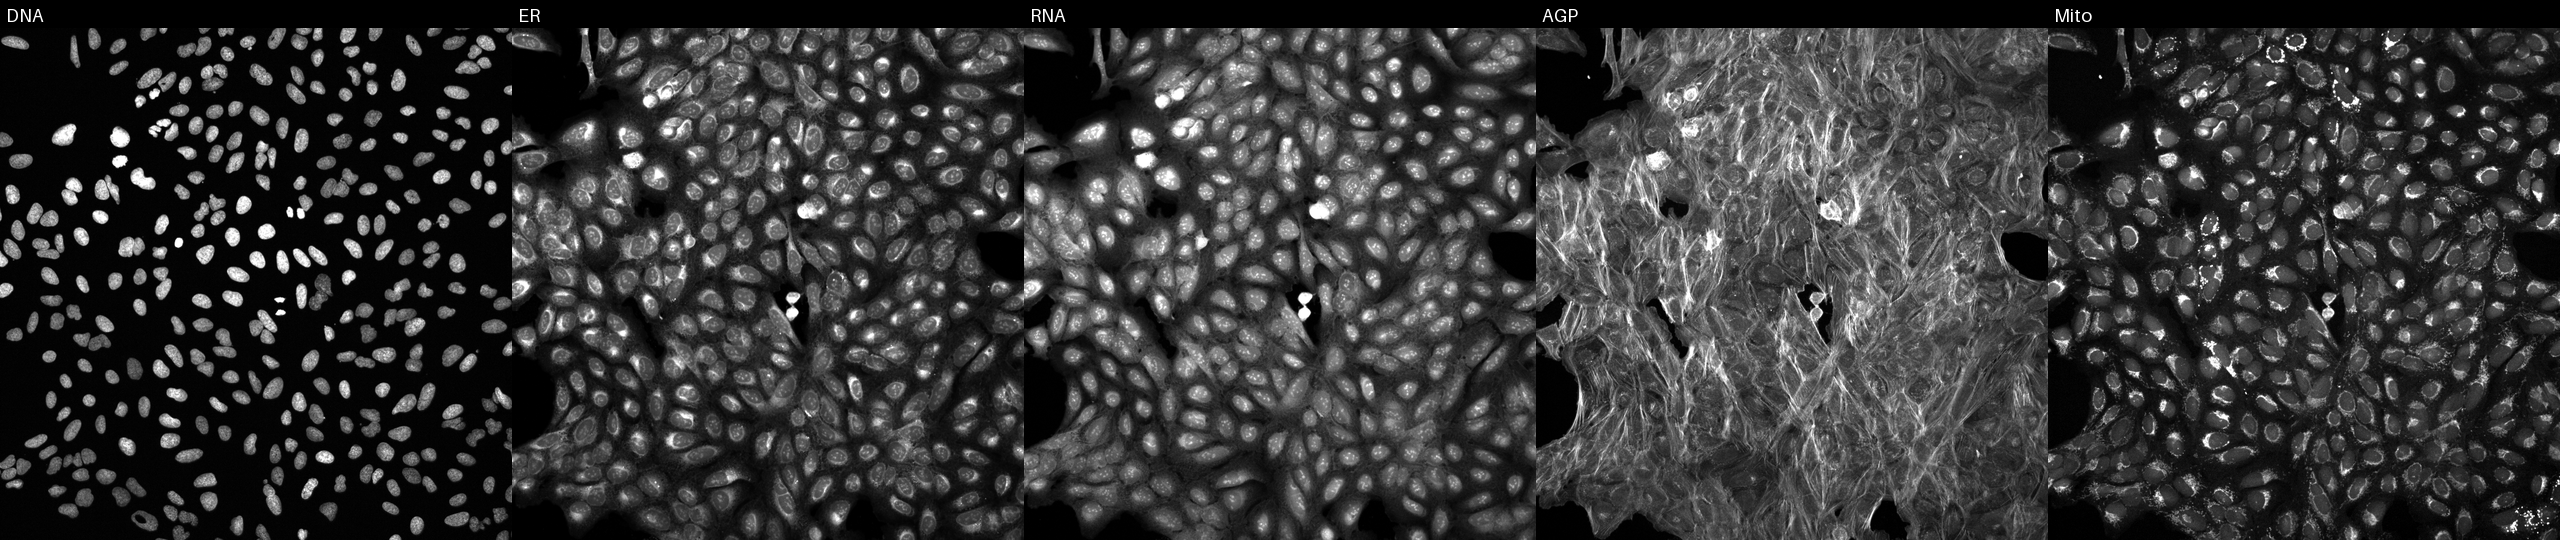
U2OS cells, Cell Painting assay, exposed to a small-molecule compound. Panels show, left to right, Hoechst 33342, concanavalin A, SYTO 14, phalloidin and WGA, MitoTracker. Each panel is percentile-stretched 16-bit fluorescence.